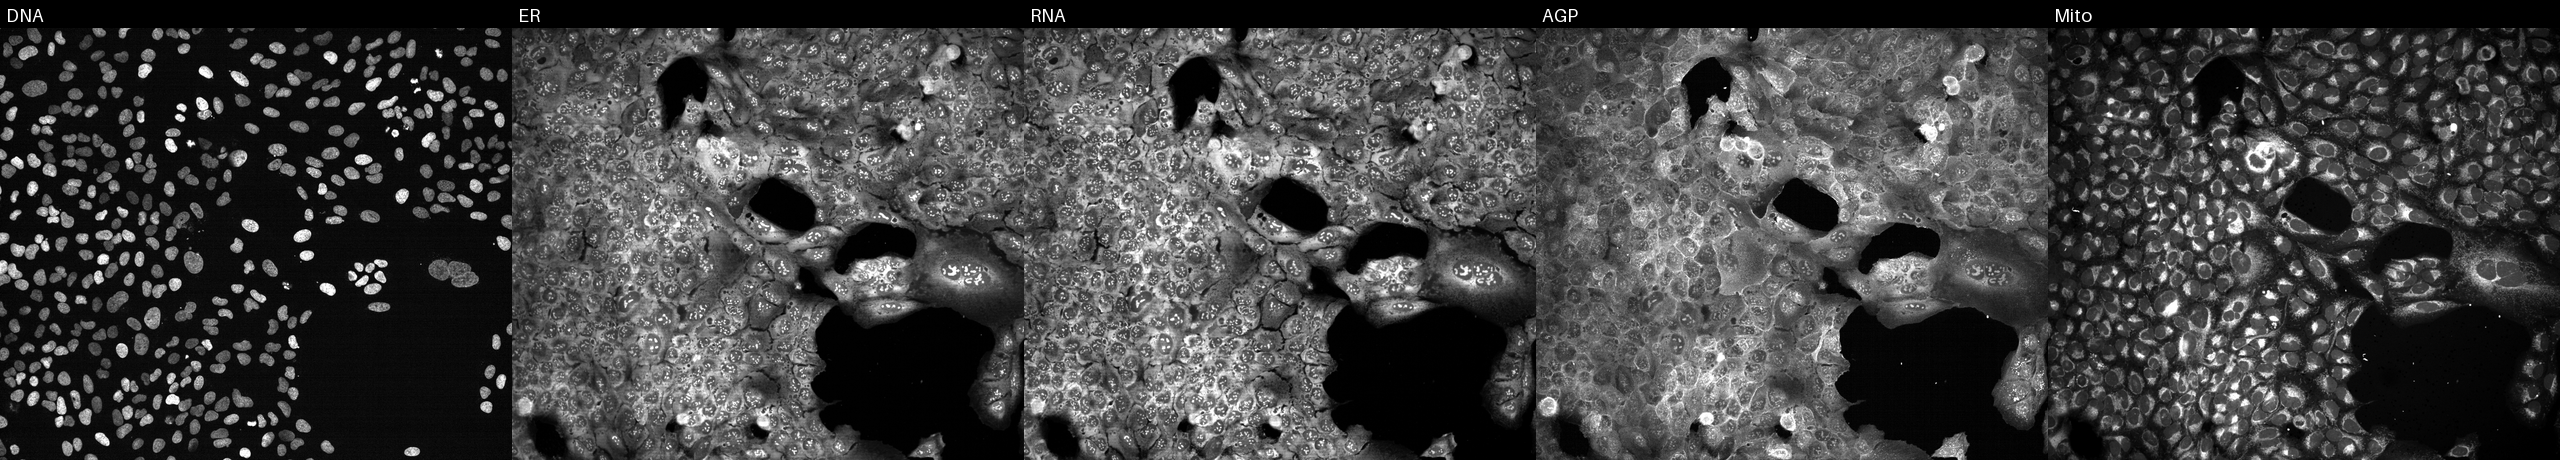
Five-channel Cell Painting image of U2OS cells following CRISPR knockout of UBD (JUMP id JCP2022_807444). Panels show, left to right, Hoechst 33342, concanavalin A, SYTO 14, phalloidin and WGA, MitoTracker.